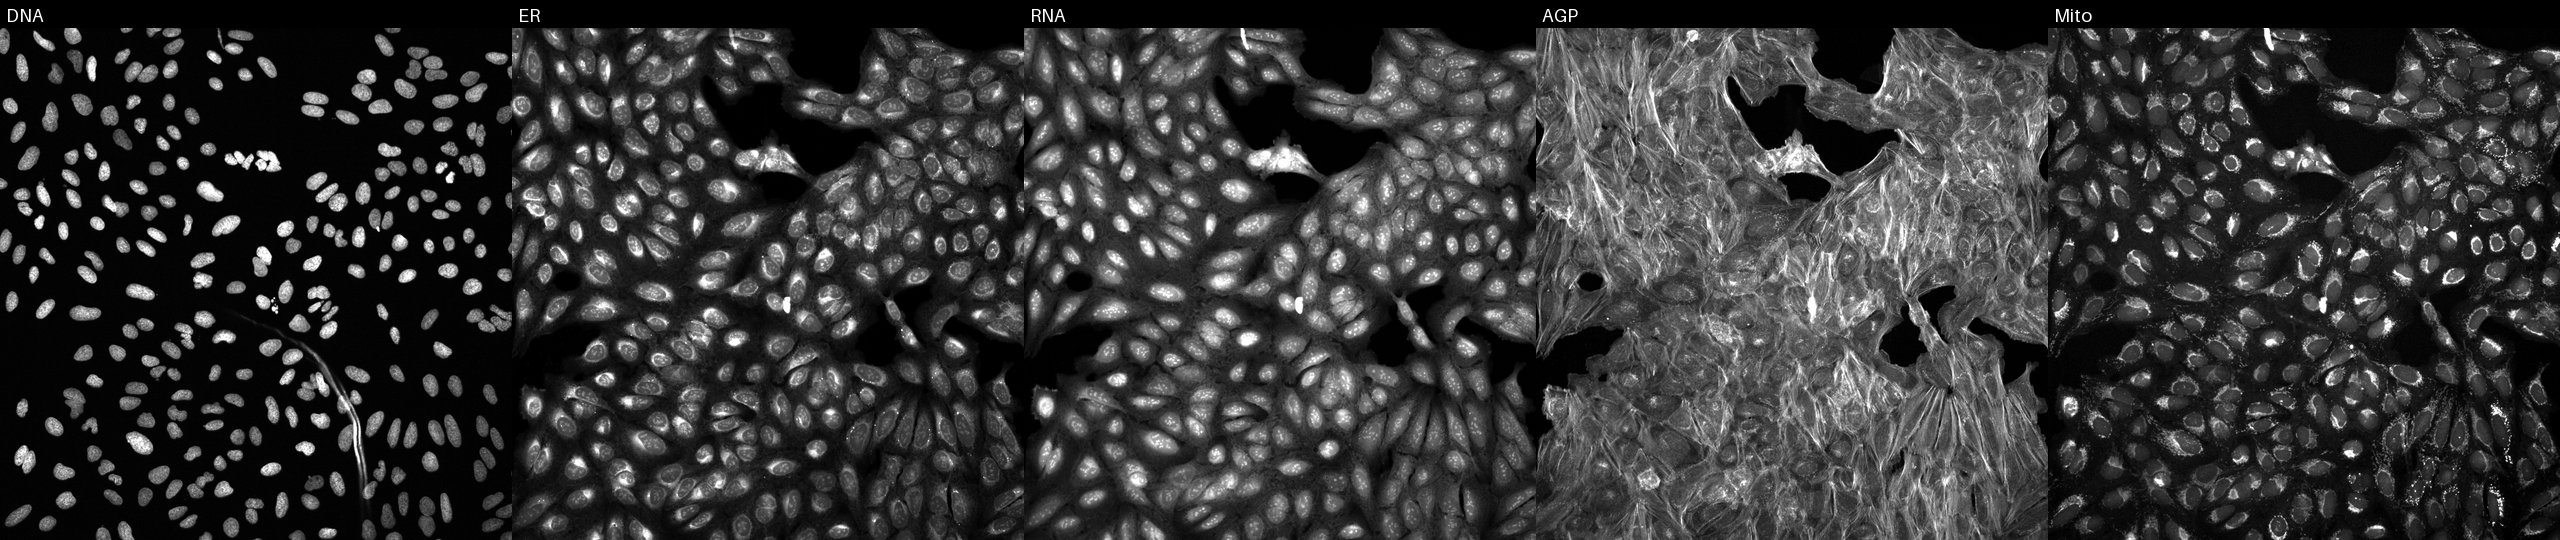
Five-channel Cell Painting image of U2OS cells exposed to DMSO alone as a negative control. Panels show, left to right, DNA (nuclei); ER (endoplasmic reticulum); RNA (nucleoli and cytoplasmic RNA); AGP (actin cytoskeleton, Golgi, and plasma membrane); Mito (mitochondria).